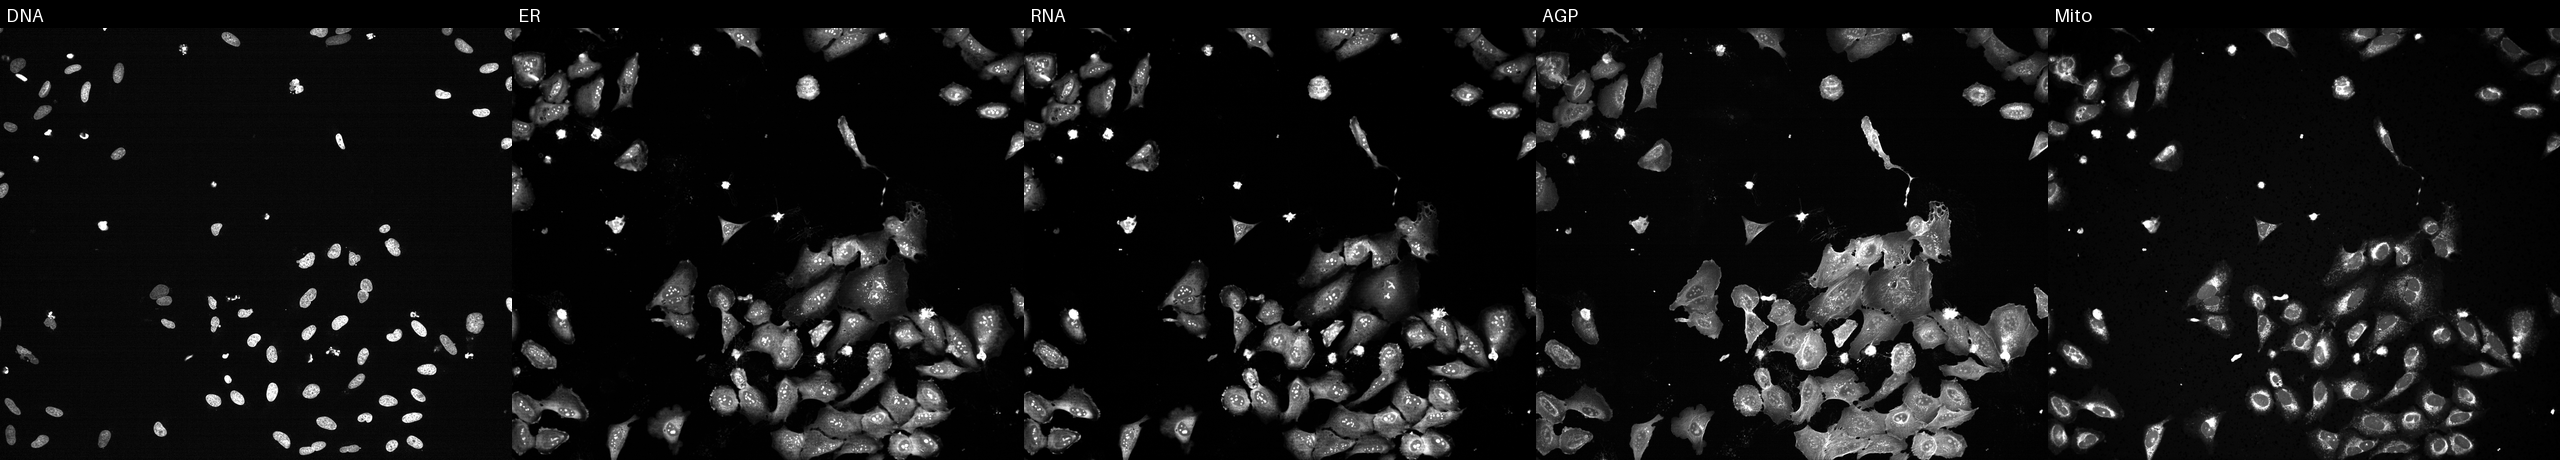
JUMP Cell Painting — CRISPR plate. U2OS cells treated with TC-S-7004 (positive-control compound) (JUMP id JCP2022_012818). Channels (left→right): DNA, ER, RNA, AGP, and Mito. Source 13, plate CP-CC9-R6-19, well D24.